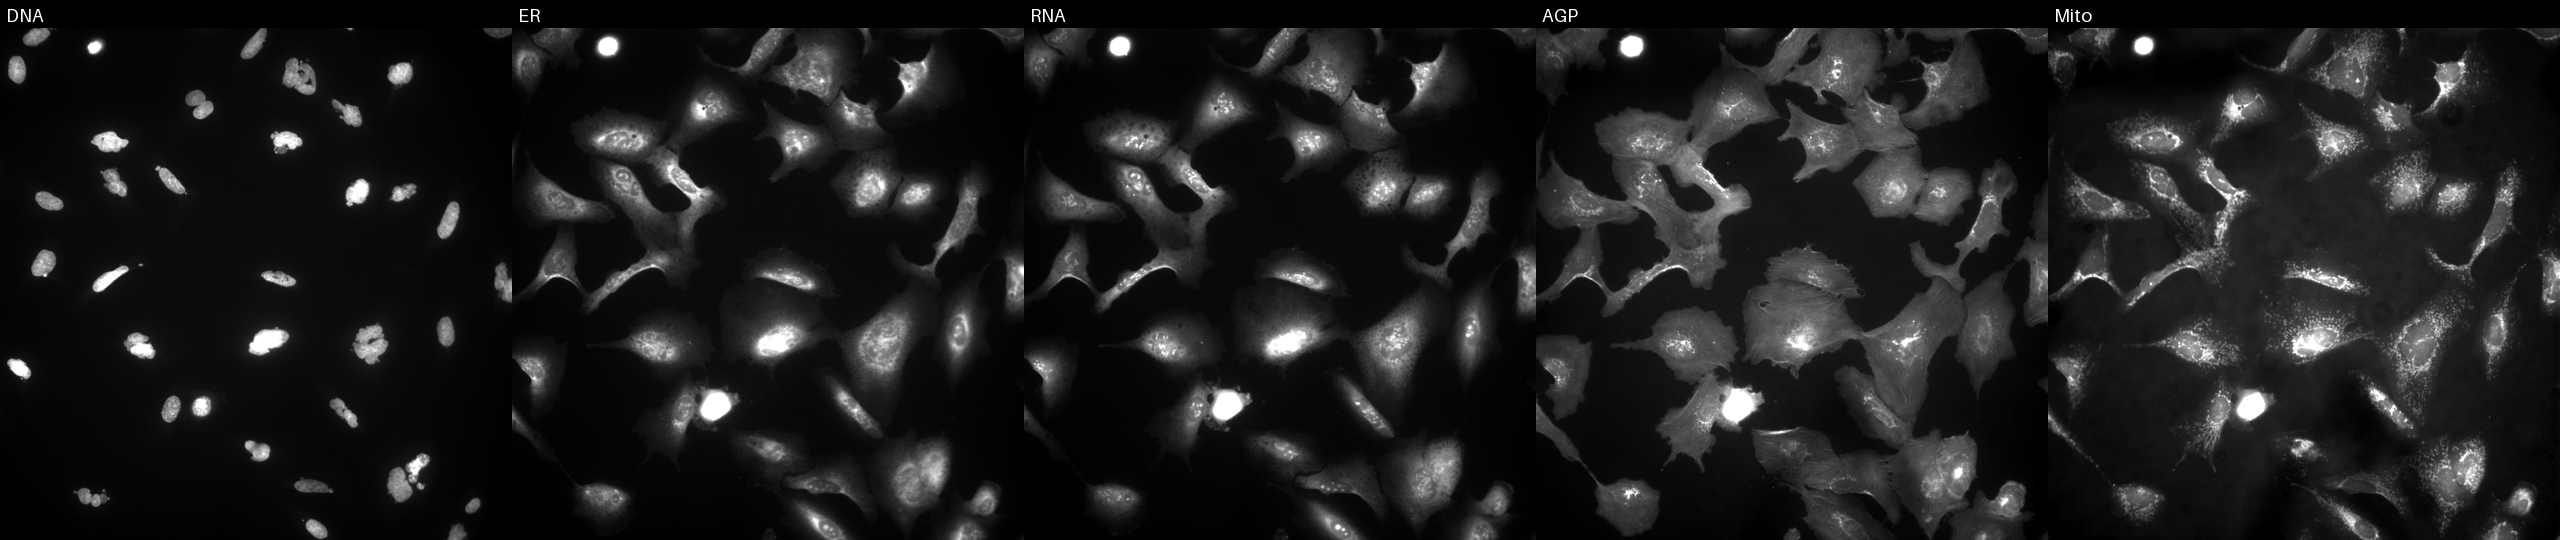
U2OS cells, Cell Painting assay, exposed to the positive-control compound AMG900 (JUMP id JCP2022_037716). From left to right: DNA, ER, RNA, AGP, and Mito. Each panel is percentile-stretched 16-bit fluorescence.